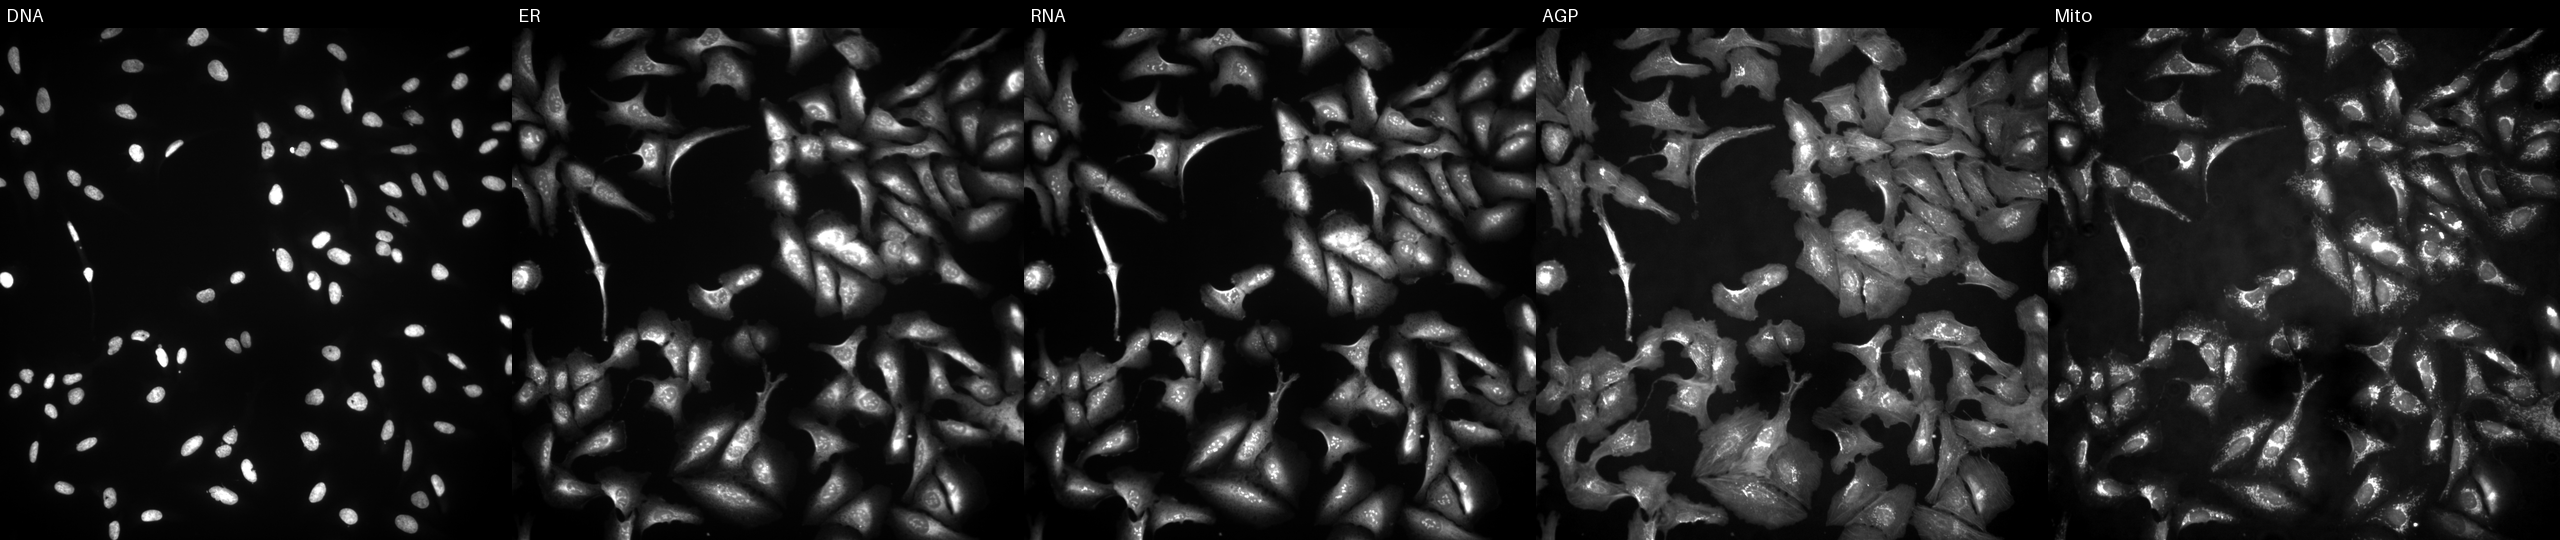
High-content fluorescence microscopy (Cell Painting). Cell line: U2OS. Perturbation: overexpressing FUOM via ORF transduction (JUMP id JCP2022_904999). The five panels, left to right, show DNA (nuclei); ER (endoplasmic reticulum); RNA (nucleoli and cytoplasmic RNA); AGP (actin cytoskeleton, Golgi, and plasma membrane); Mito (mitochondria).